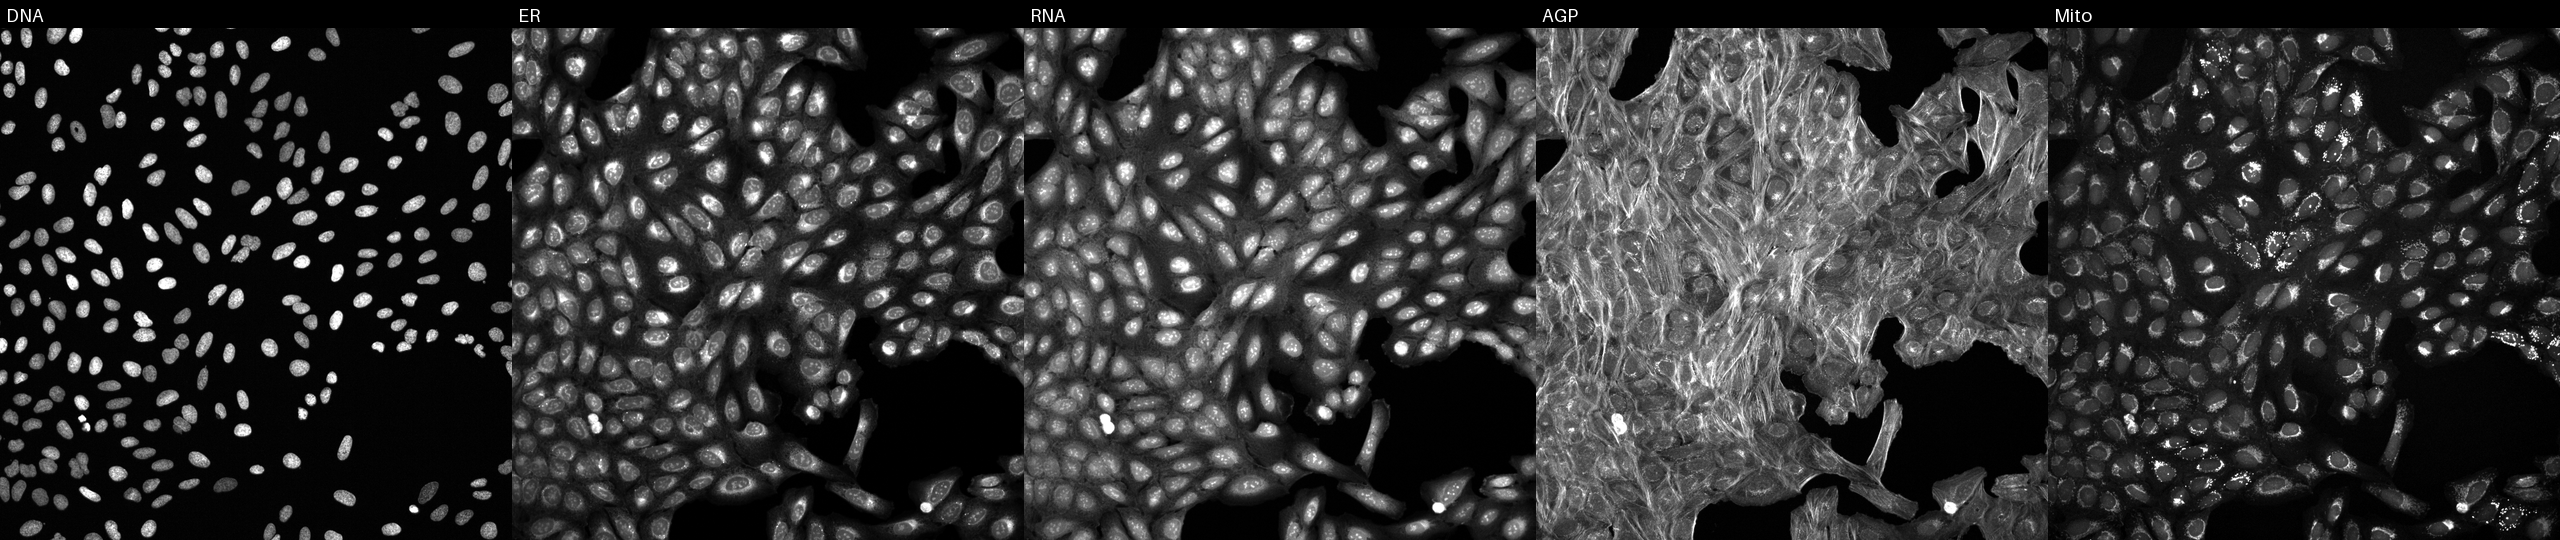
JUMP Cell Painting — COMPOUND plate. U2OS cells treated with a small-molecule compound (JUMP id JCP2022_001460). From left to right: DNA (nuclei); ER (endoplasmic reticulum); RNA (nucleoli and cytoplasmic RNA); AGP (actin cytoskeleton, Golgi, and plasma membrane); Mito (mitochondria). Source 6, plate 110000293083, well D10.